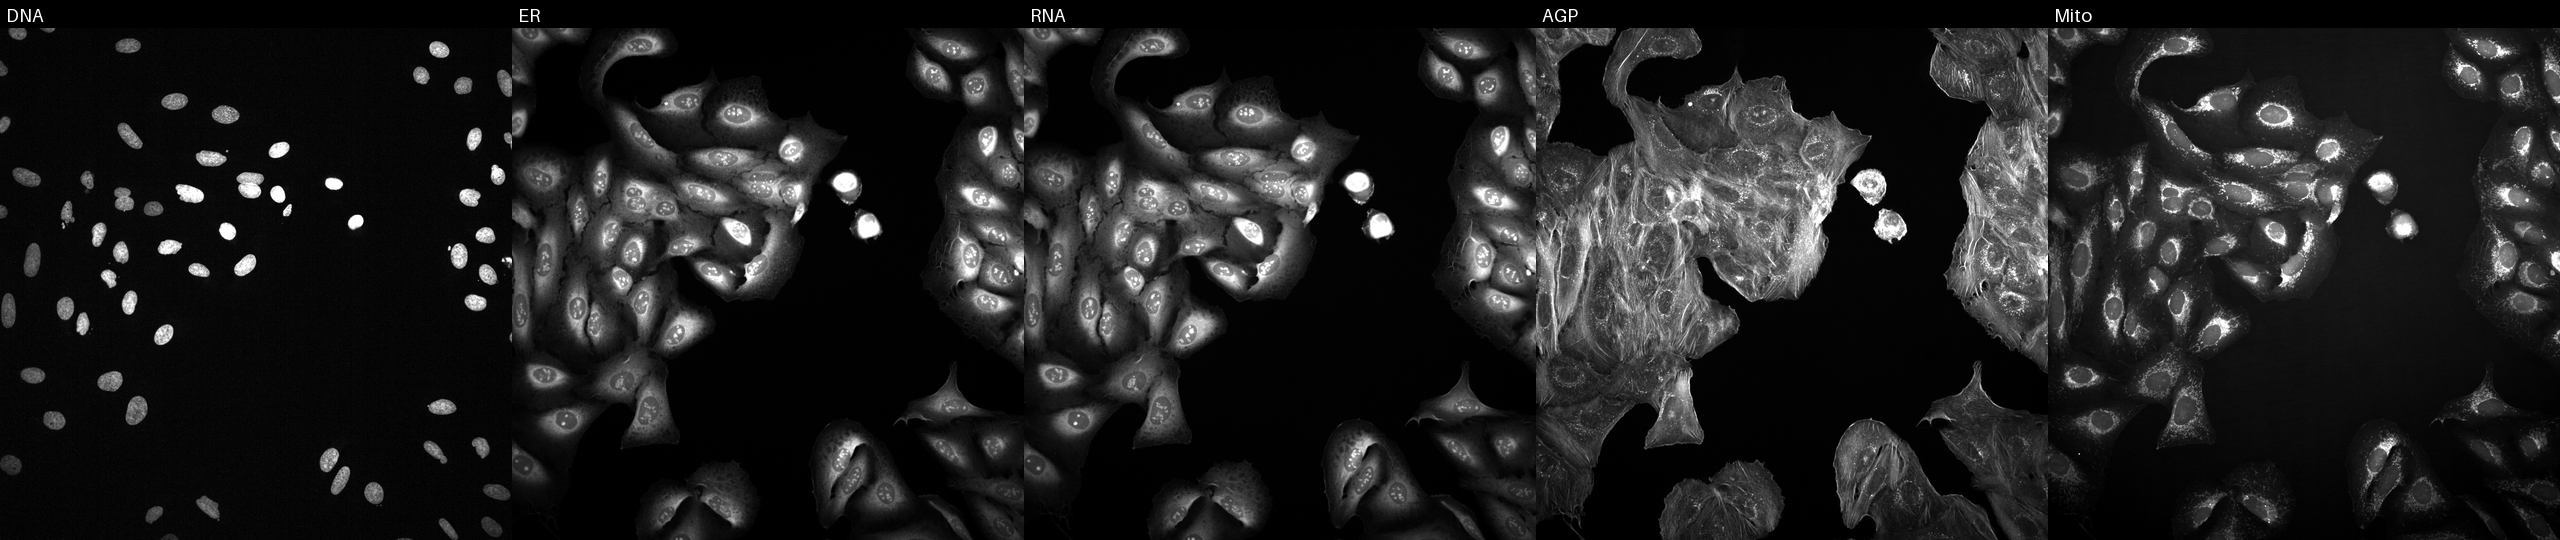
Five-channel Cell Painting image of U2OS cells treated with a small-molecule compound (InChIKey CAOWNCTTWGSKDO-UHFFFAOYSA-N) (JUMP id JCP2022_009886). Channels (left→right): Hoechst 33342, concanavalin A, SYTO 14, phalloidin and WGA, MitoTracker.